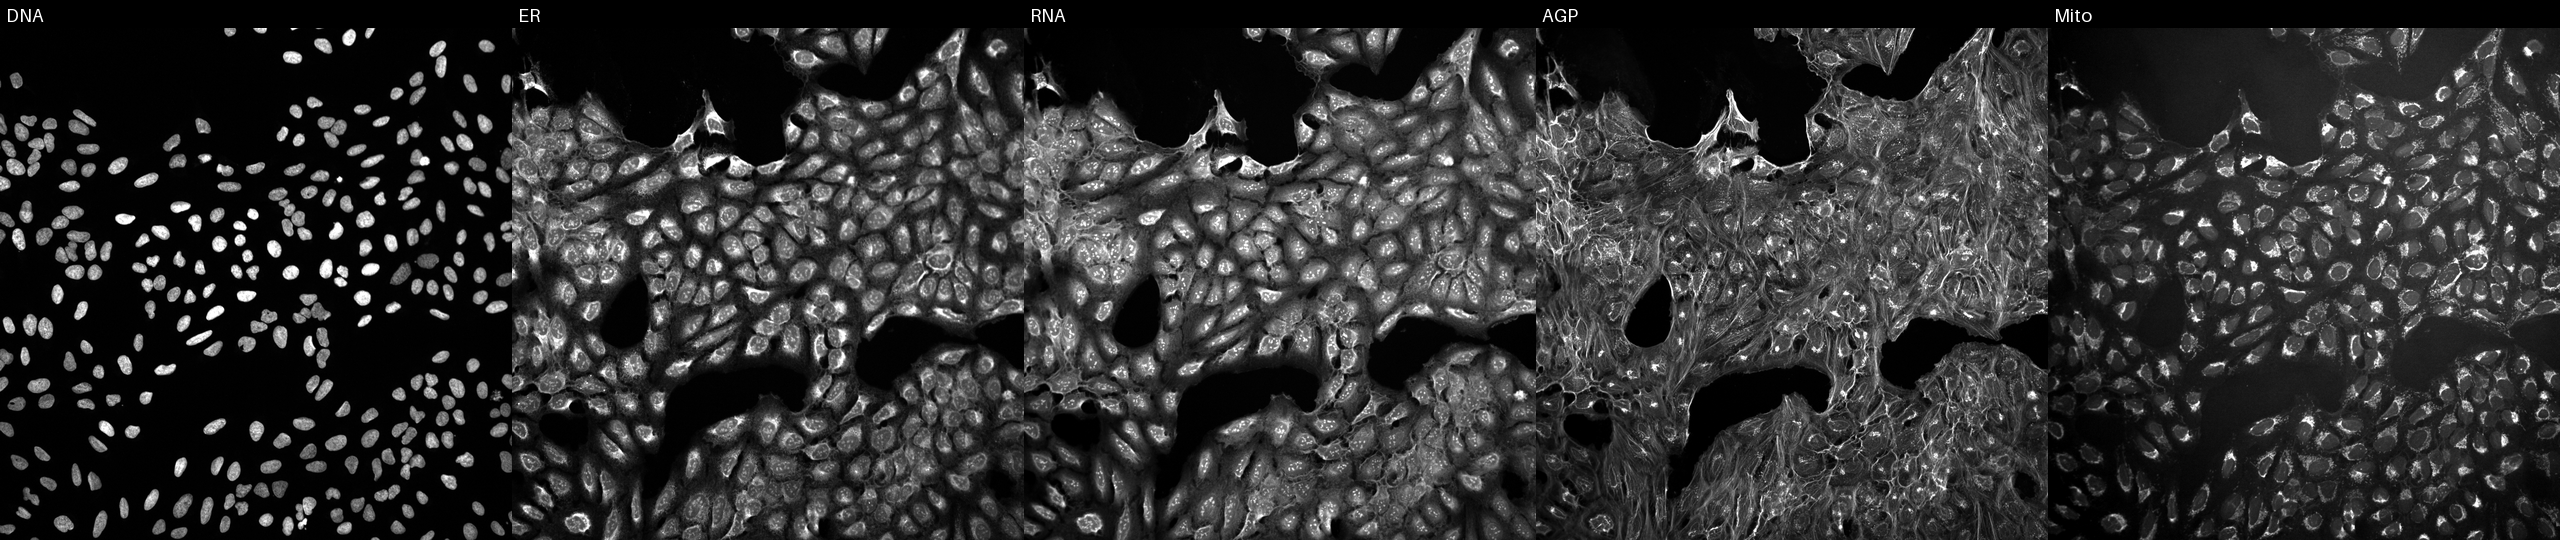
JUMP Cell Painting — COMPOUND plate. U2OS cells treated with a small-molecule compound (InChIKey ADIDGZJCNXDRKT-UHFFFAOYSA-N) (JUMP id JCP2022_000653). Channels (left→right): DNA, ER, RNA, AGP, and Mito. Source 10, plate Dest210531-152324, well K08.